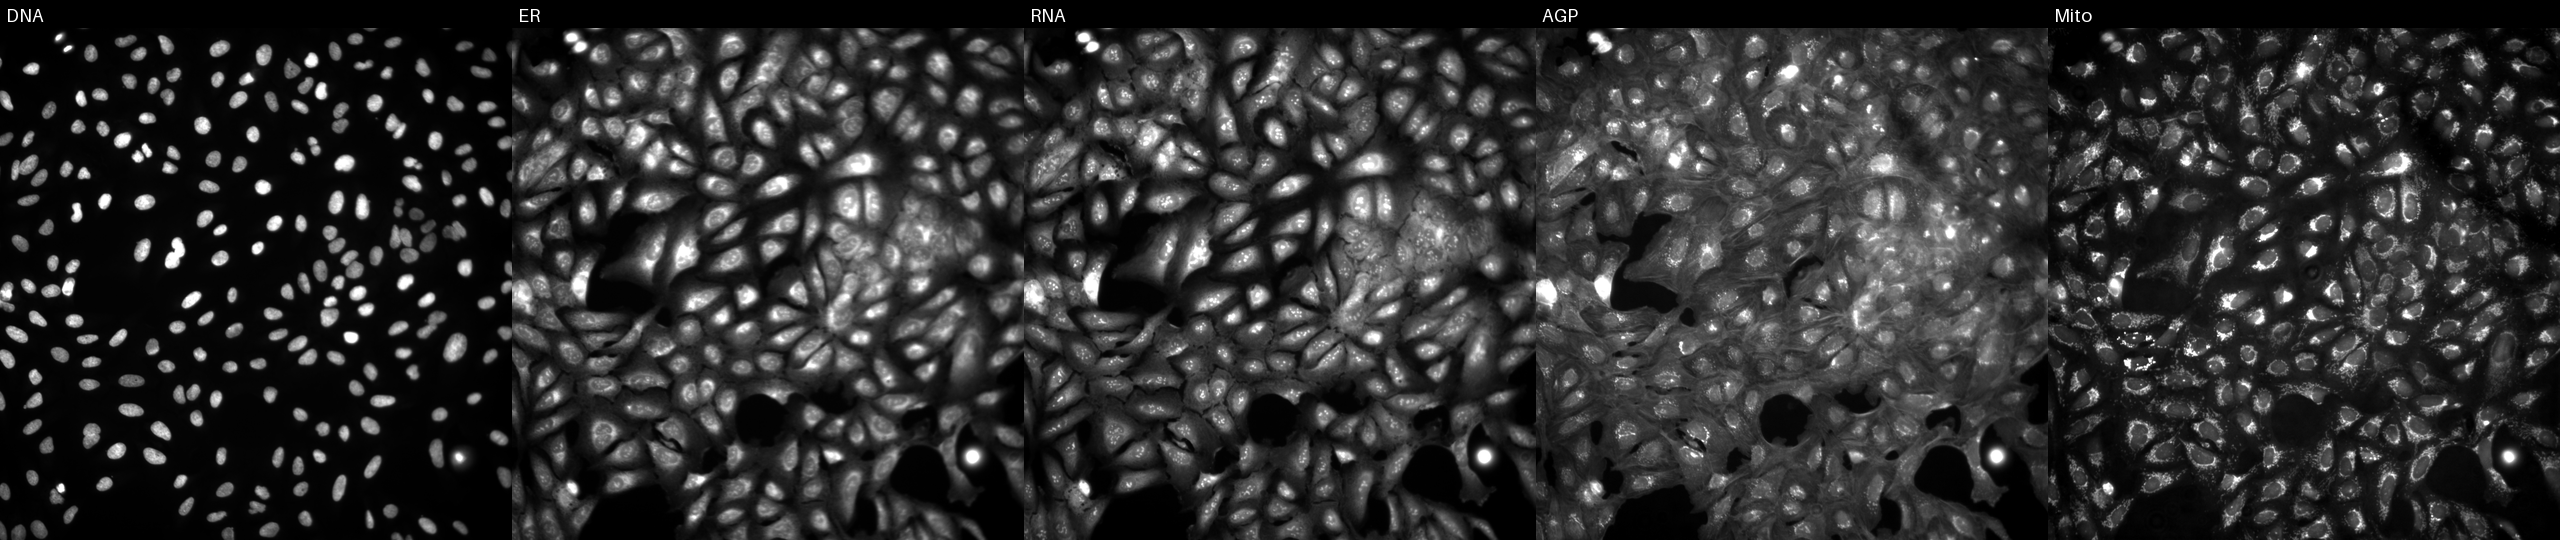
This image strip shows the five Cell Painting channels for a single field of U2OS cells untreated (empty-well control). Channels (left→right): Hoechst 33342, concanavalin A, SYTO 14, phalloidin and WGA, MitoTracker. Source 4, plate BR00124793, well A22.